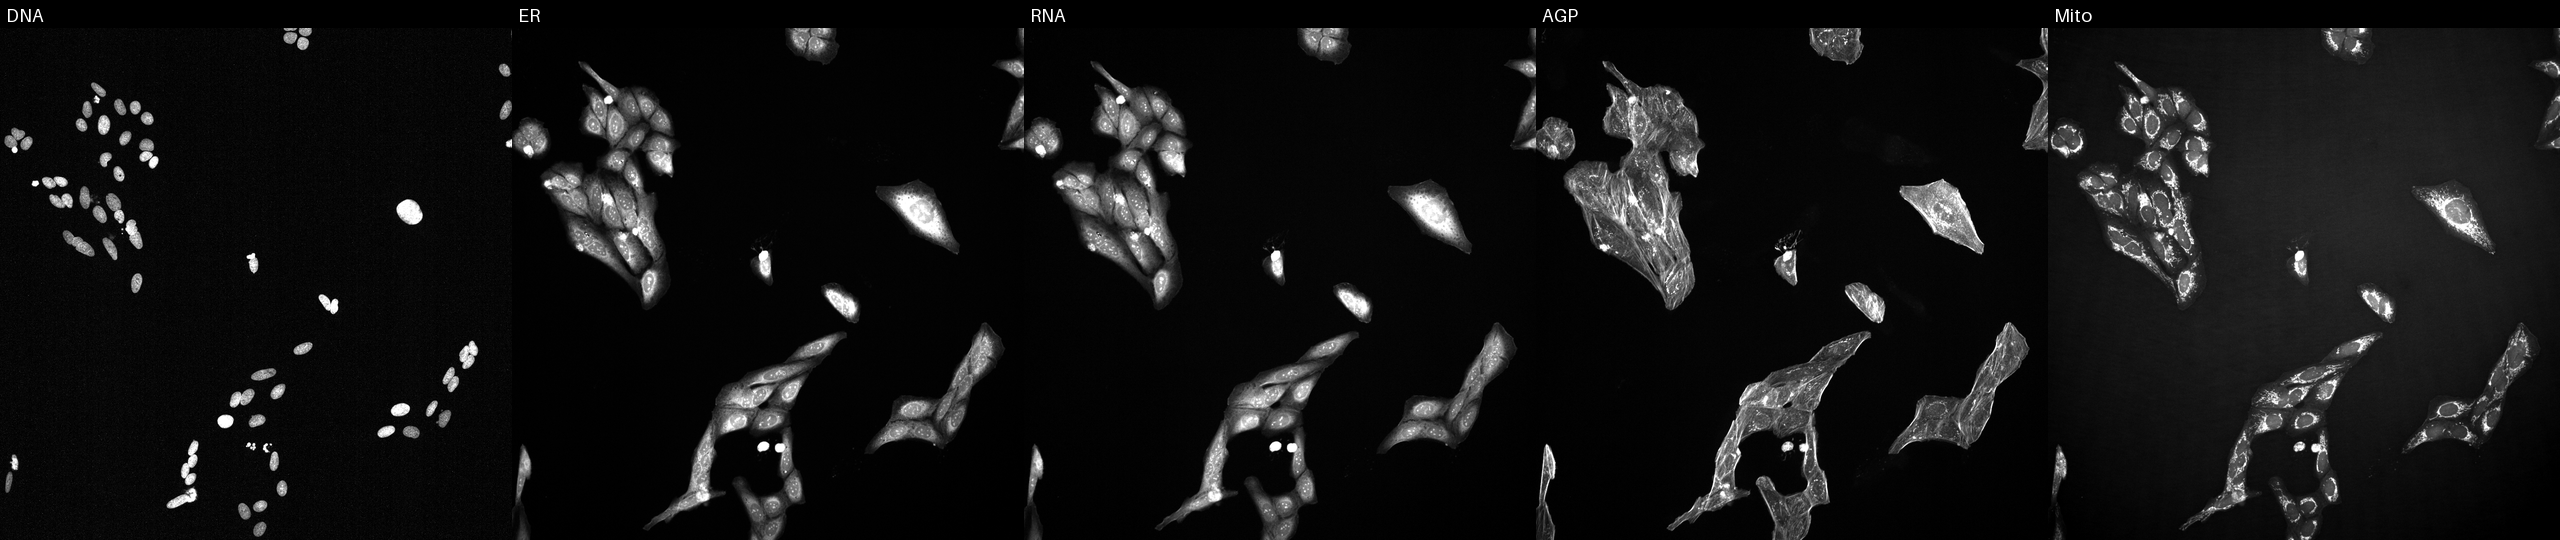
JUMP Cell Painting — TARGET2 plate. U2OS cells treated with a small-molecule compound (InChIKey KXBDTLQSDKGAEB-UHFFFAOYSA-N) (JUMP id JCP2022_047545). Channels (left→right): DNA, ER, RNA, AGP, and Mito. Source 2, plate 1053600674, well P21.